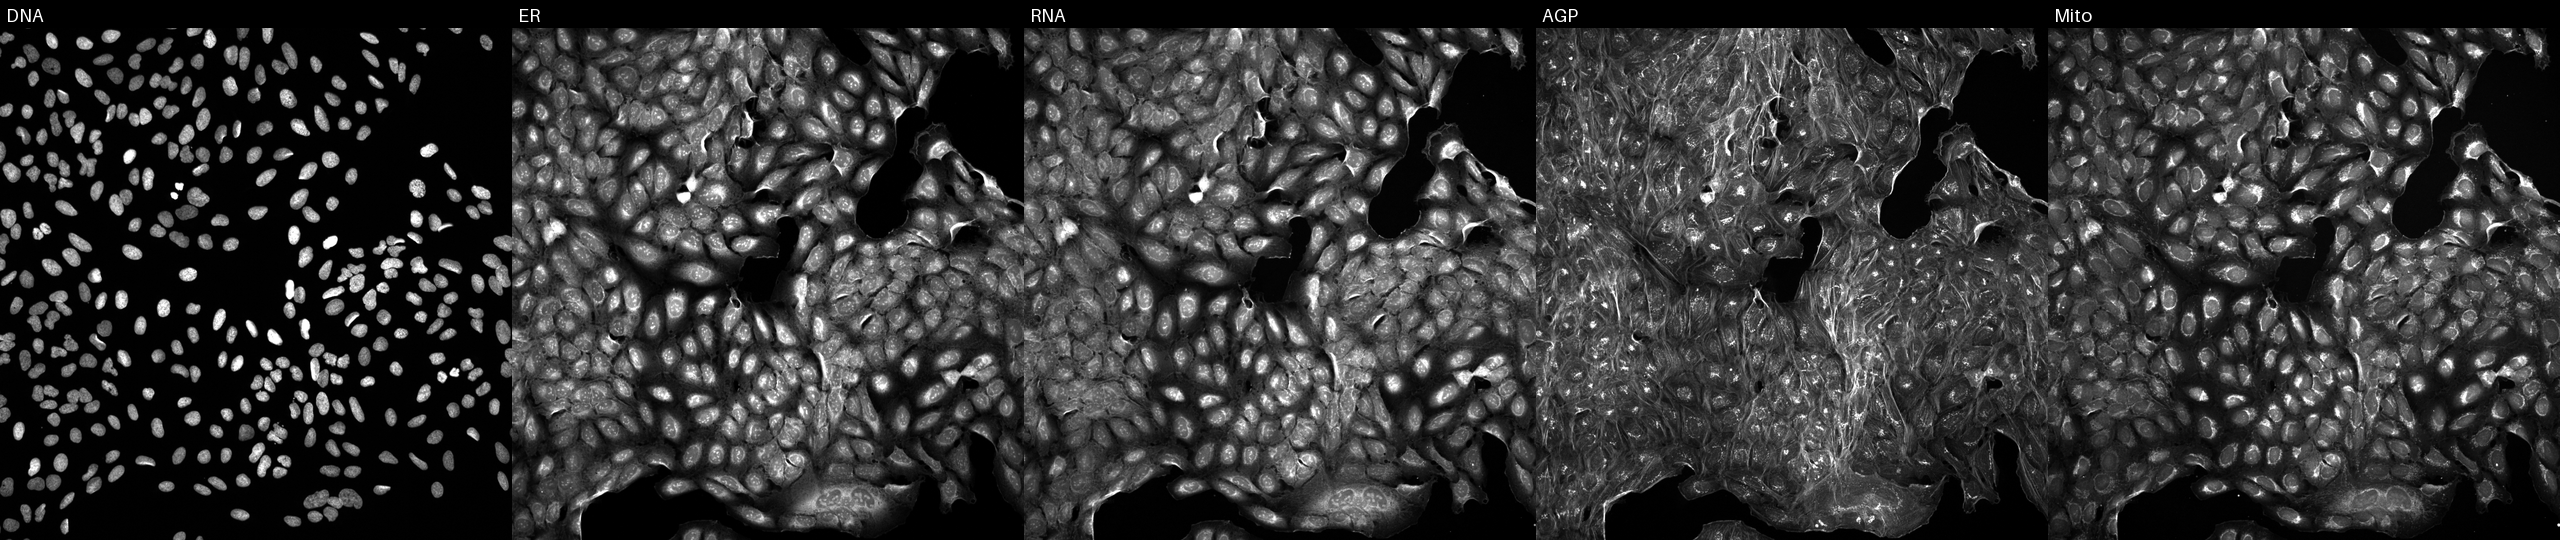
This image strip shows the five Cell Painting channels for a single field of U2OS cells treated with a small-molecule compound (InChIKey ZKPQWMFKVVTTEP-UHFFFAOYSA-N). Channels (left→right): DNA, ER, RNA, AGP, and Mito.